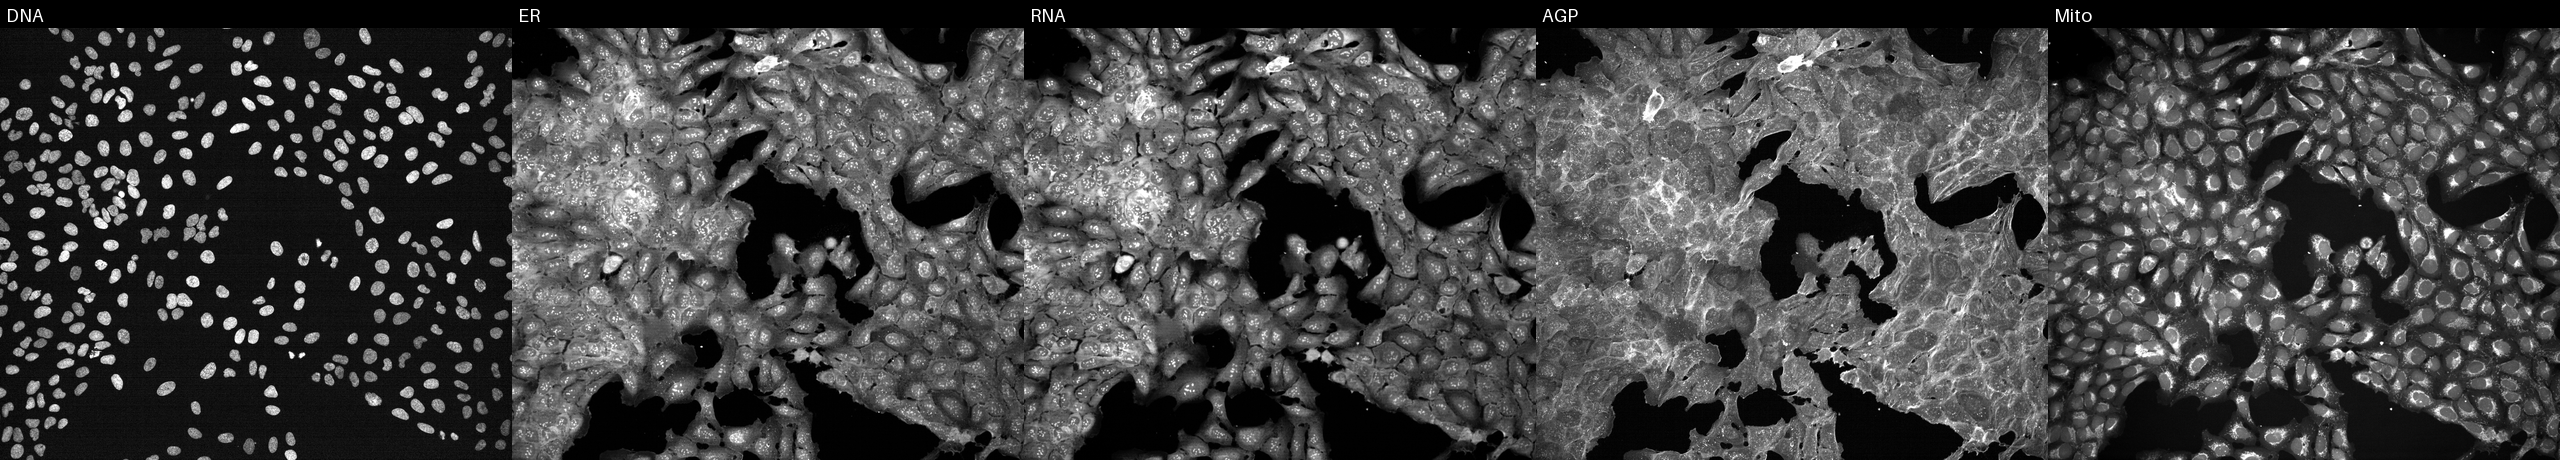
Five-channel Cell Painting image of U2OS cells treated with DMSO vehicle only (negative control). From left to right: DNA (nuclei); ER (endoplasmic reticulum); RNA (nucleoli and cytoplasmic RNA); AGP (actin cytoskeleton, Golgi, and plasma membrane); Mito (mitochondria). Source 7, plate CP3-SC1-25, well C16.